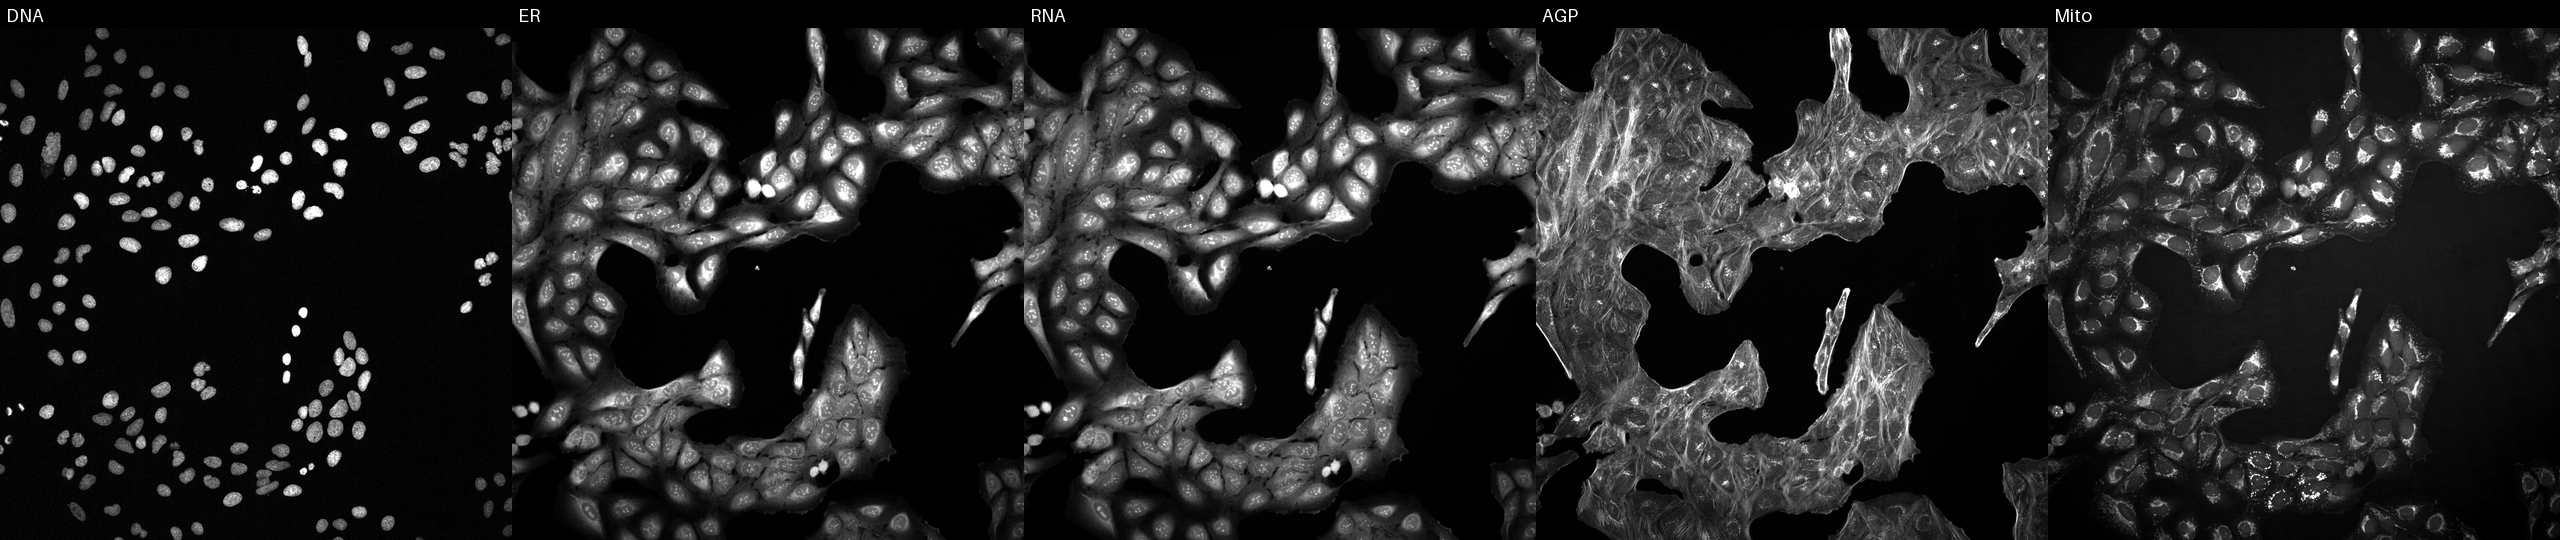
U2OS cells, Cell Painting assay, with an unidentified perturbation (not annotated in JUMP metadata). The five panels, left to right, show DNA, ER, RNA, AGP, and Mito. Each panel is percentile-stretched 16-bit fluorescence.